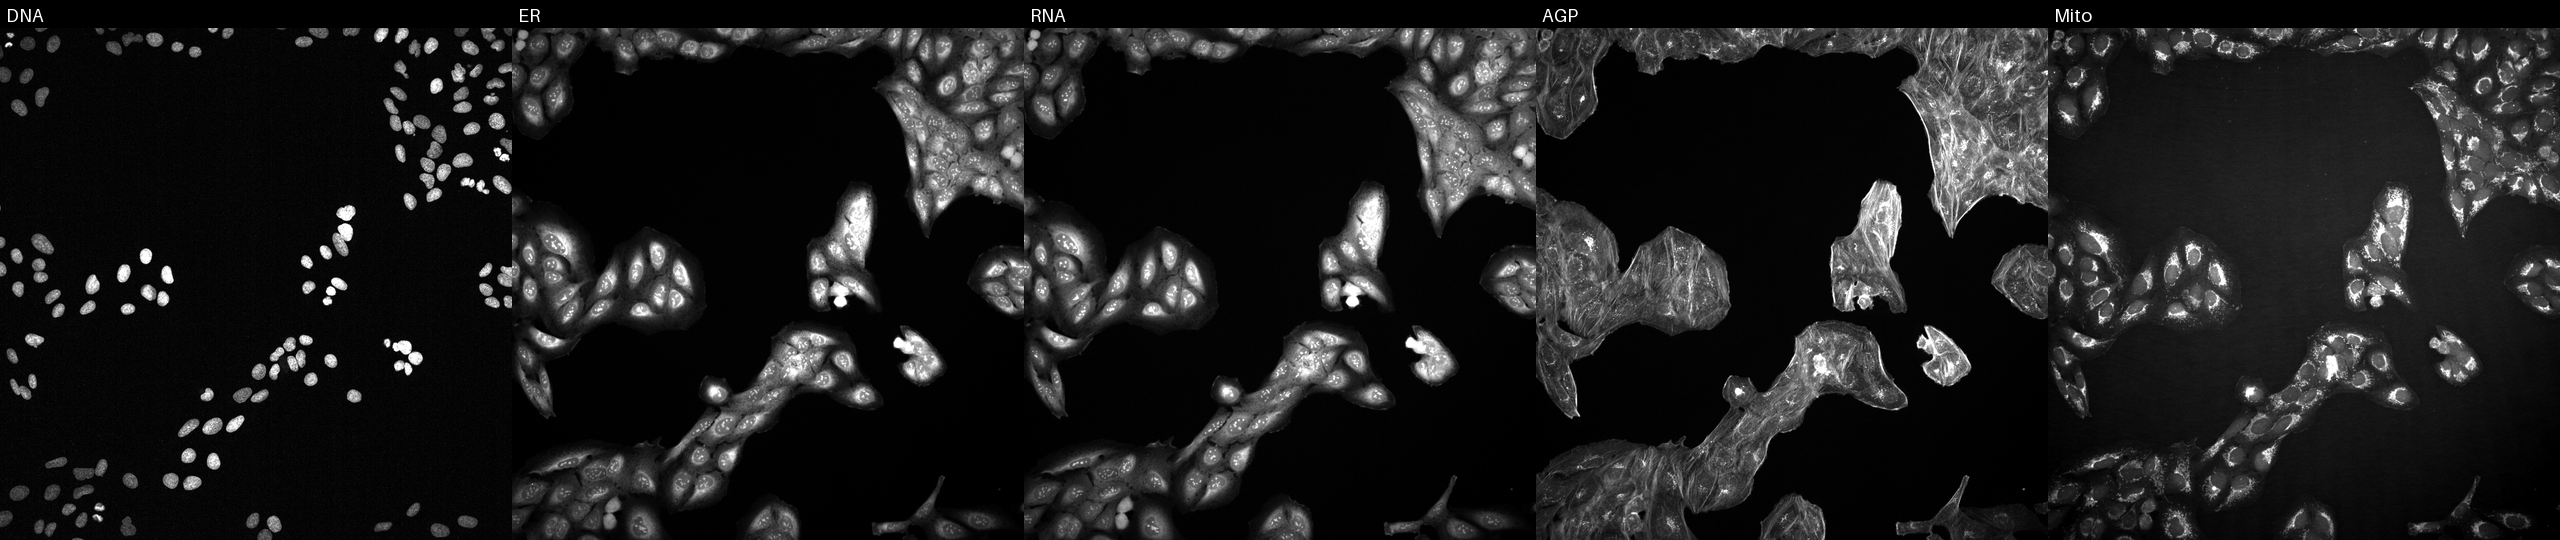
This image strip shows the five Cell Painting channels for a single field of U2OS cells exposed to a small-molecule compound (InChIKey NUKYPUAOHBNCPY-UHFFFAOYSA-N). Channels (left→right): Hoechst 33342, concanavalin A, SYTO 14, phalloidin and WGA, MitoTracker. Source 2, plate 1053600674, well B18.